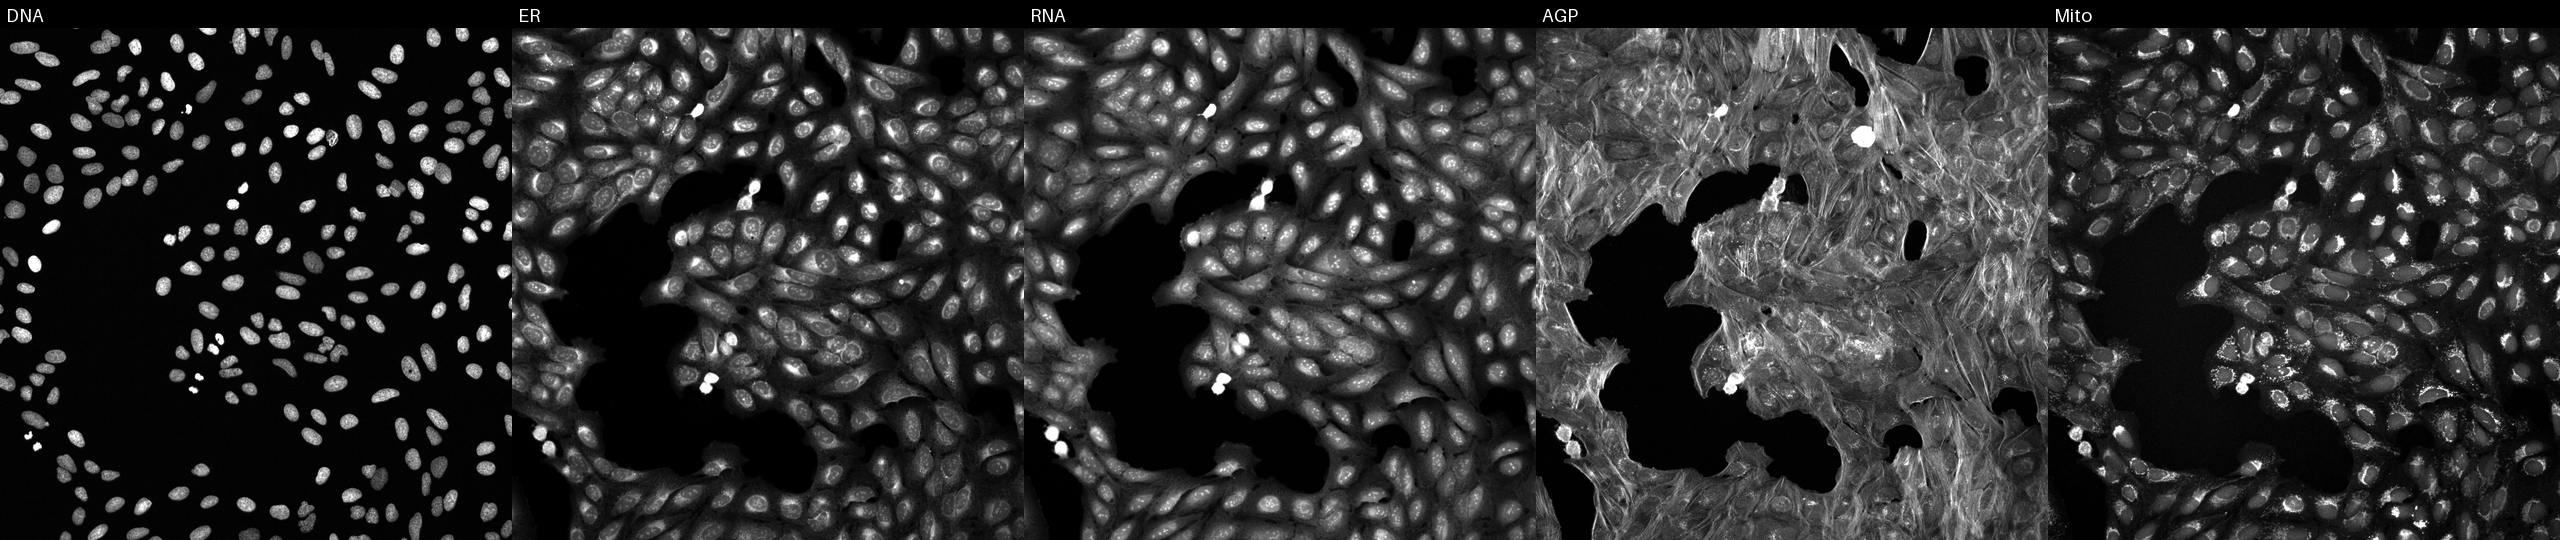
U2OS cells, Cell Painting assay, perturbed with a small-molecule compound (InChIKey DXZRBHUCOHBAHP-UHFFFAOYSA-N). The five panels, left to right, show DNA (nuclei); ER (endoplasmic reticulum); RNA (nucleoli and cytoplasmic RNA); AGP (actin cytoskeleton, Golgi, and plasma membrane); Mito (mitochondria). Each panel is percentile-stretched 16-bit fluorescence. Source 6, plate 110000293093, well C13.